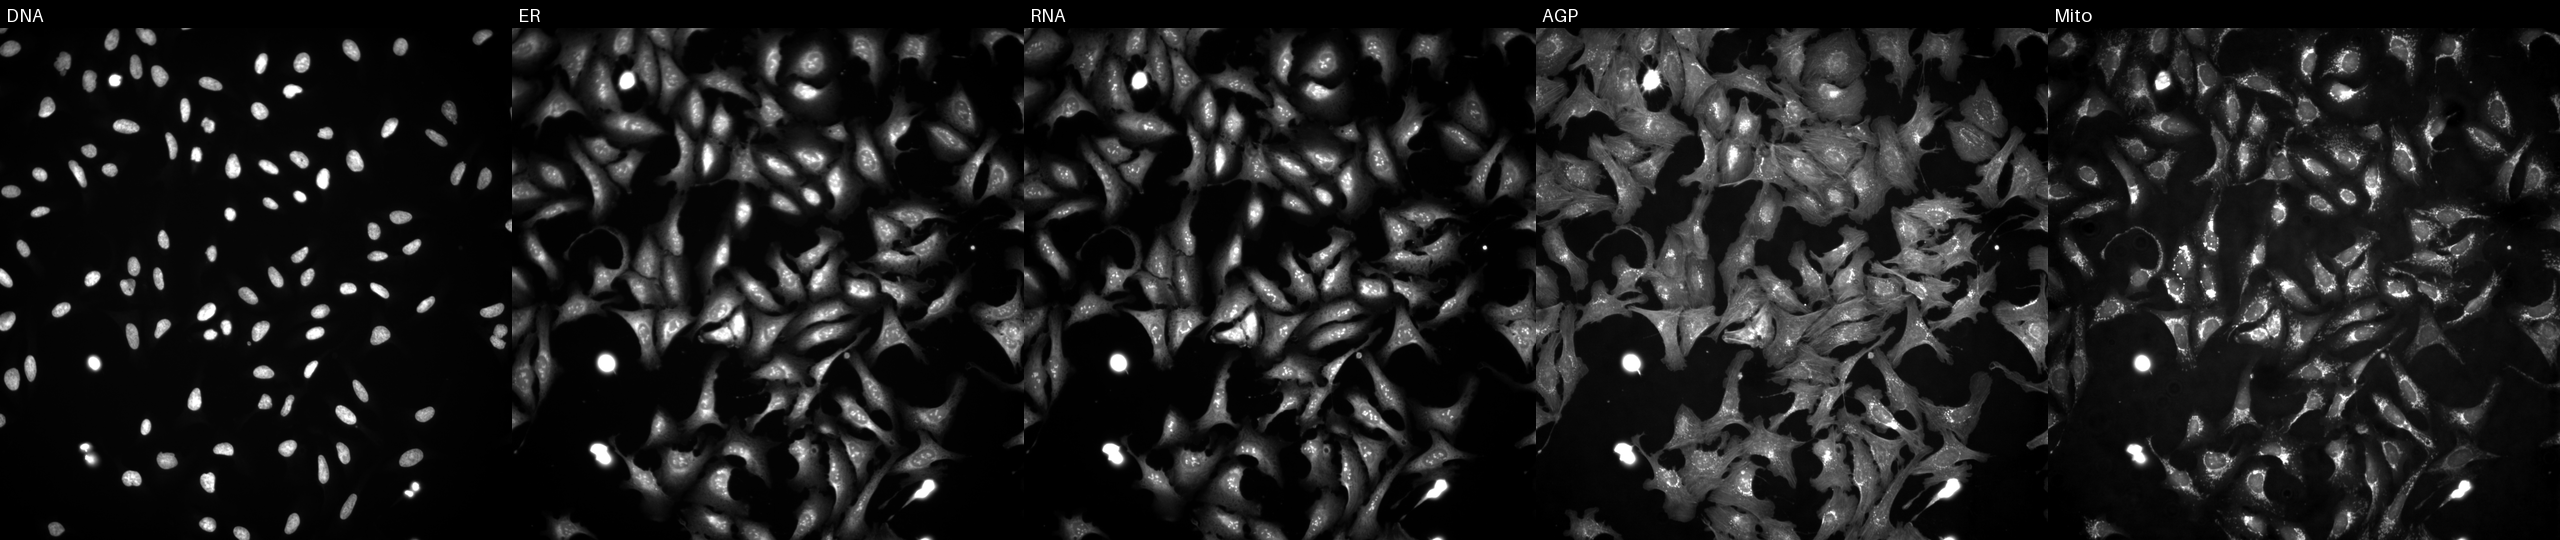
JUMP Cell Painting — ORF plate. U2OS cells with TIE1 overexpressed (ORF) (JUMP id JCP2022_913886). From left to right: Hoechst 33342, concanavalin A, SYTO 14, phalloidin and WGA, MitoTracker.